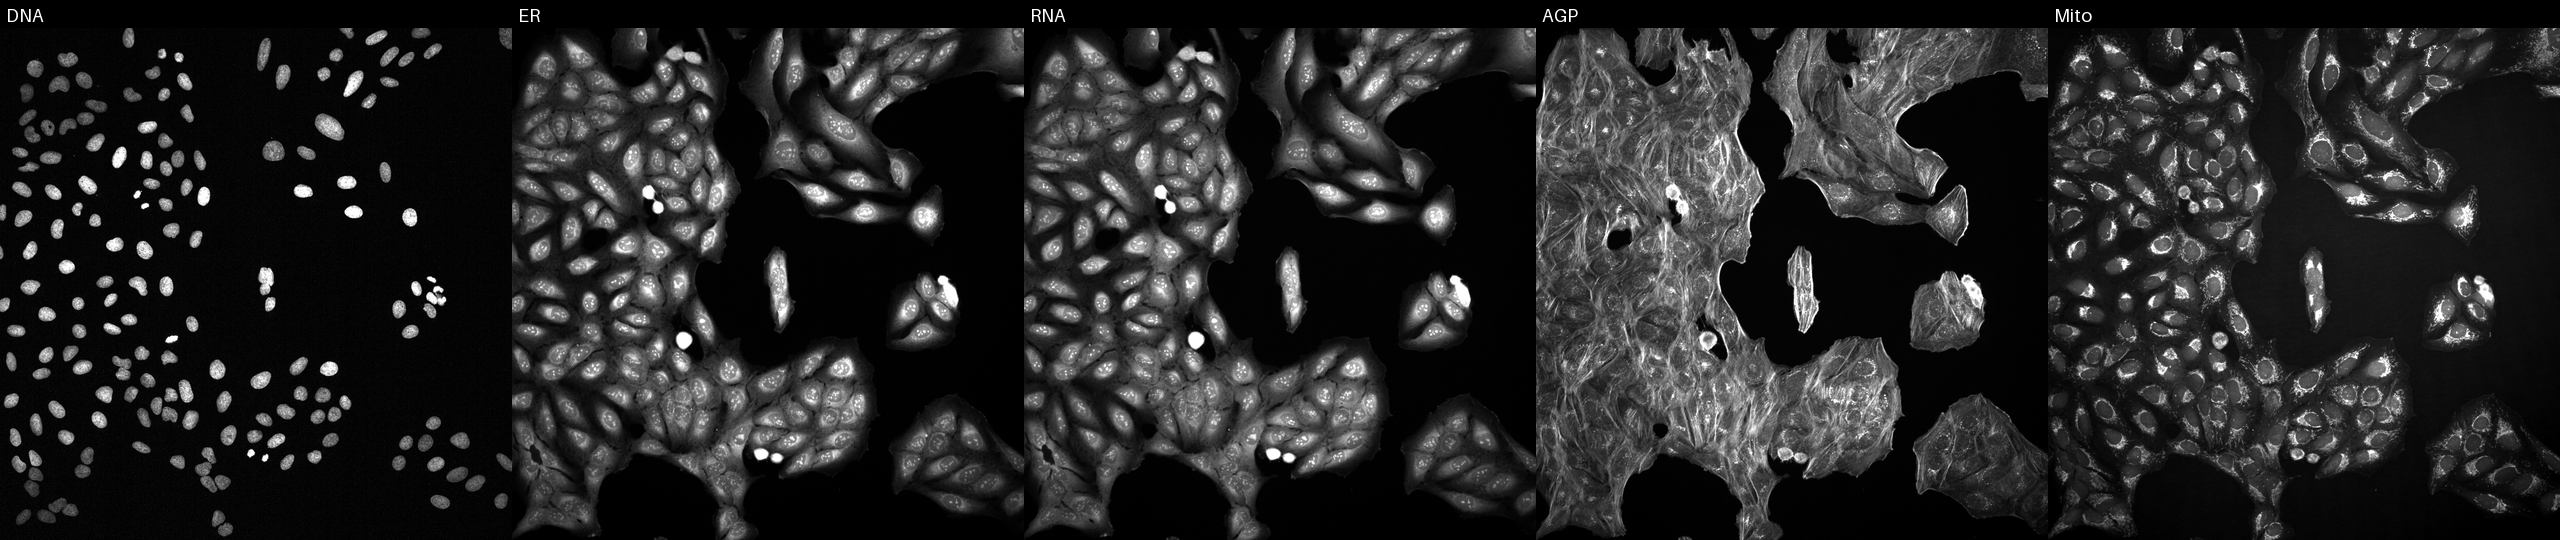
JUMP Cell Painting — COMPOUND plate. U2OS cells with an unidentified perturbation (not annotated in JUMP metadata). The five panels, left to right, show DNA (nuclei); ER (endoplasmic reticulum); RNA (nucleoli and cytoplasmic RNA); AGP (actin cytoskeleton, Golgi, and plasma membrane); Mito (mitochondria).